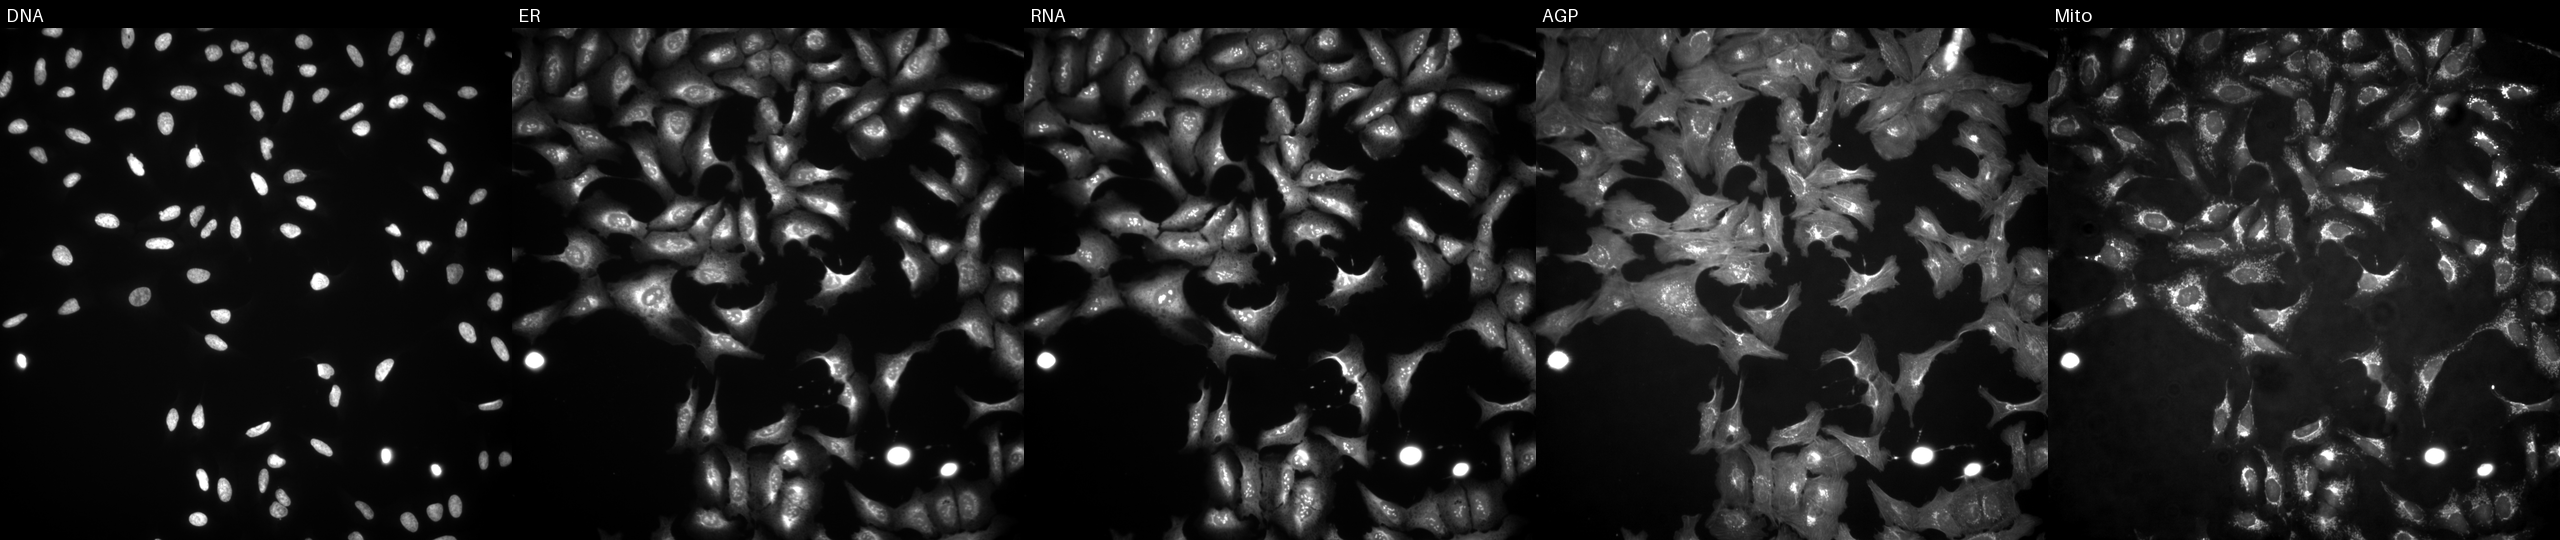
High-content fluorescence microscopy (Cell Painting). Cell line: U2OS. Perturbation: overexpressing POC1A via ORF transduction (JUMP id JCP2022_910983). From left to right: Hoechst 33342, concanavalin A, SYTO 14, phalloidin and WGA, MitoTracker. Source 4, plate BR00123509, well M17.